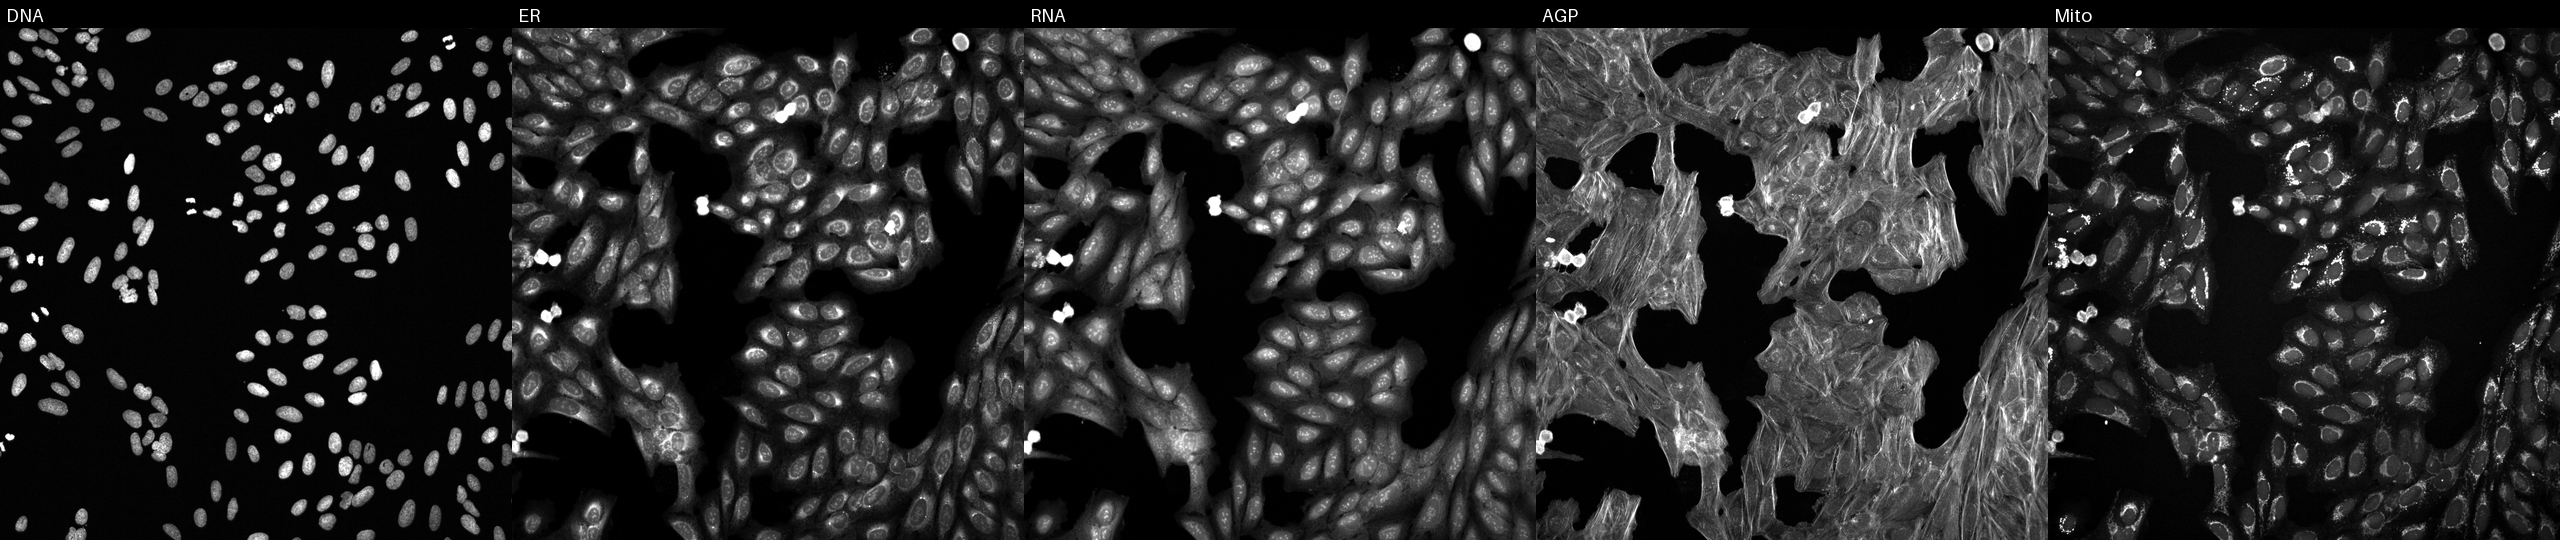
U2OS cells, Cell Painting assay, treated with a small-molecule compound (JUMP id JCP2022_067666). Channels (left→right): DNA, ER, RNA, AGP, and Mito. Each panel is percentile-stretched 16-bit fluorescence. Source 6, plate 110000293083, well I07.